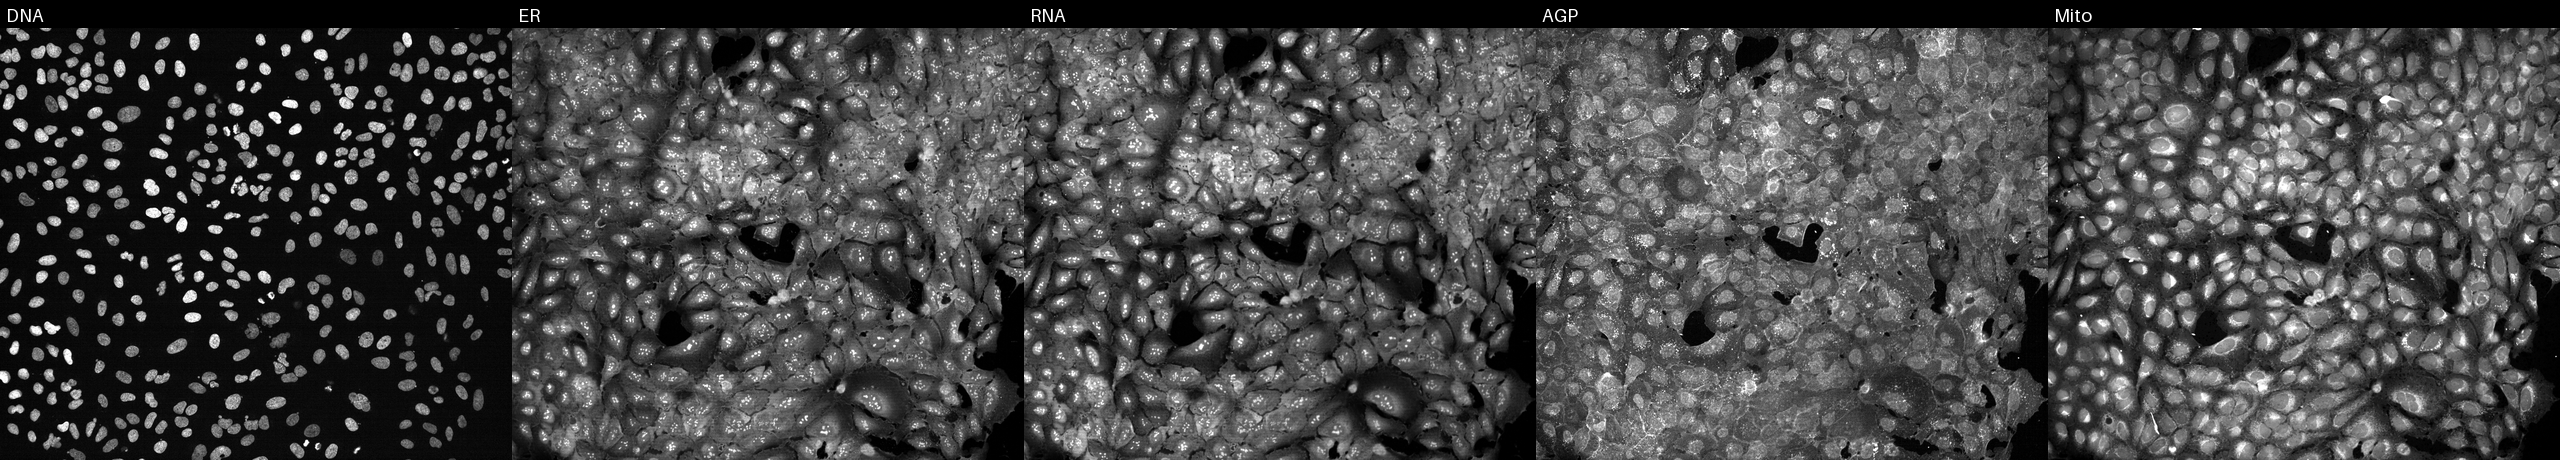
High-content fluorescence microscopy (Cell Painting). Cell line: U2OS. Perturbation: CRISPR-edited to disrupt LCN12 (JUMP id JCP2022_803790). The five panels, left to right, show Hoechst 33342, concanavalin A, SYTO 14, phalloidin and WGA, MitoTracker.